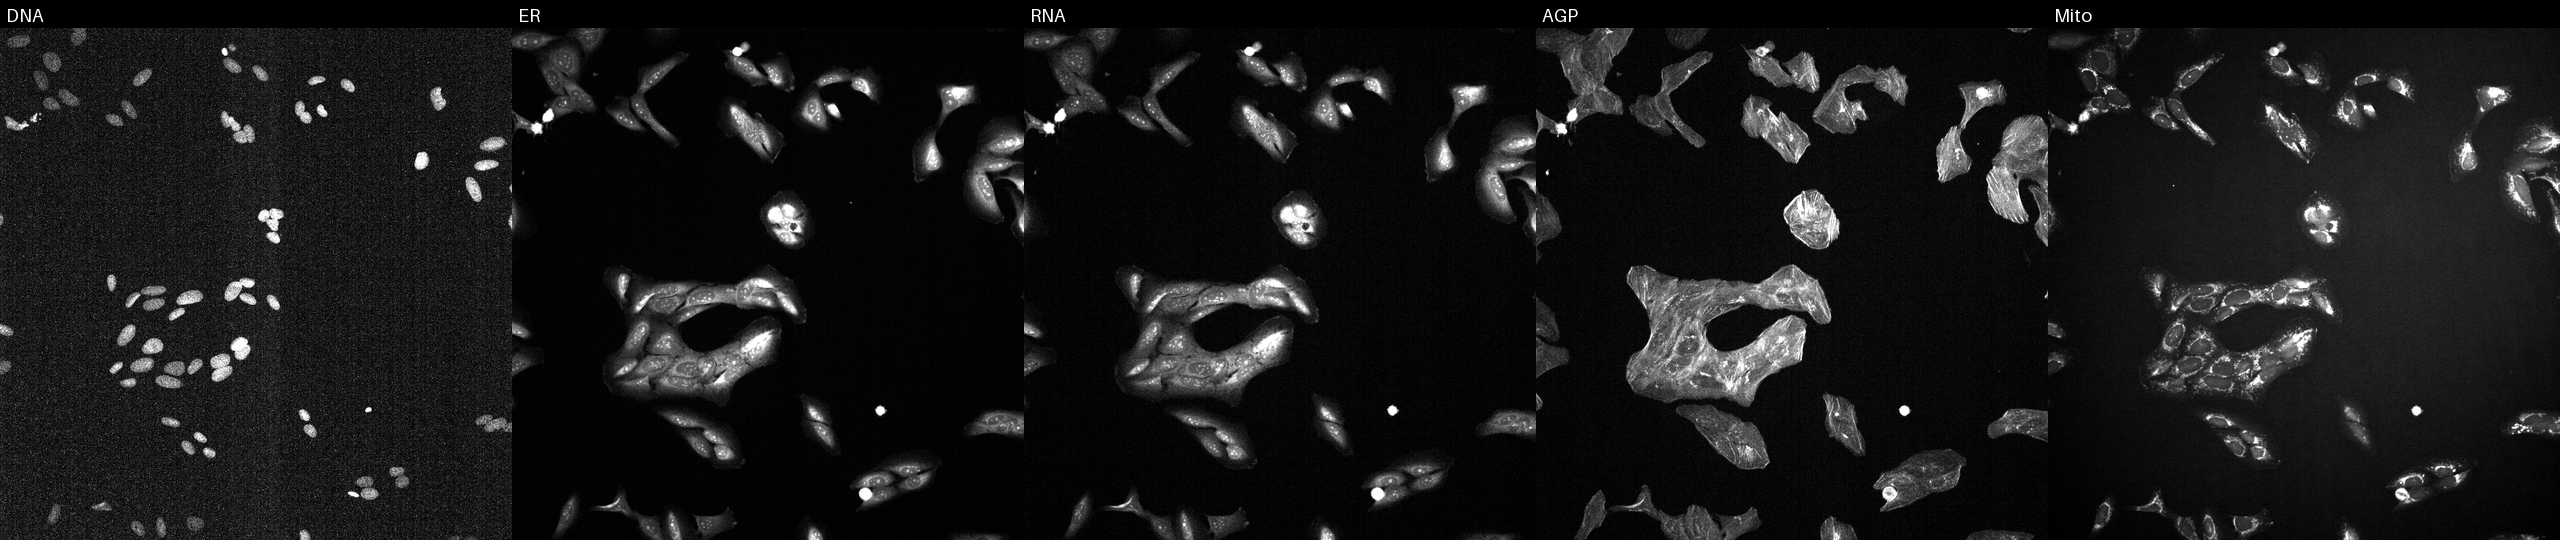
JUMP Cell Painting — TARGET2 plate. U2OS cells with an unidentified perturbation (not annotated in JUMP metadata). Channels (left→right): DNA (nuclei); ER (endoplasmic reticulum); RNA (nucleoli and cytoplasmic RNA); AGP (actin cytoskeleton, Golgi, and plasma membrane); Mito (mitochondria).